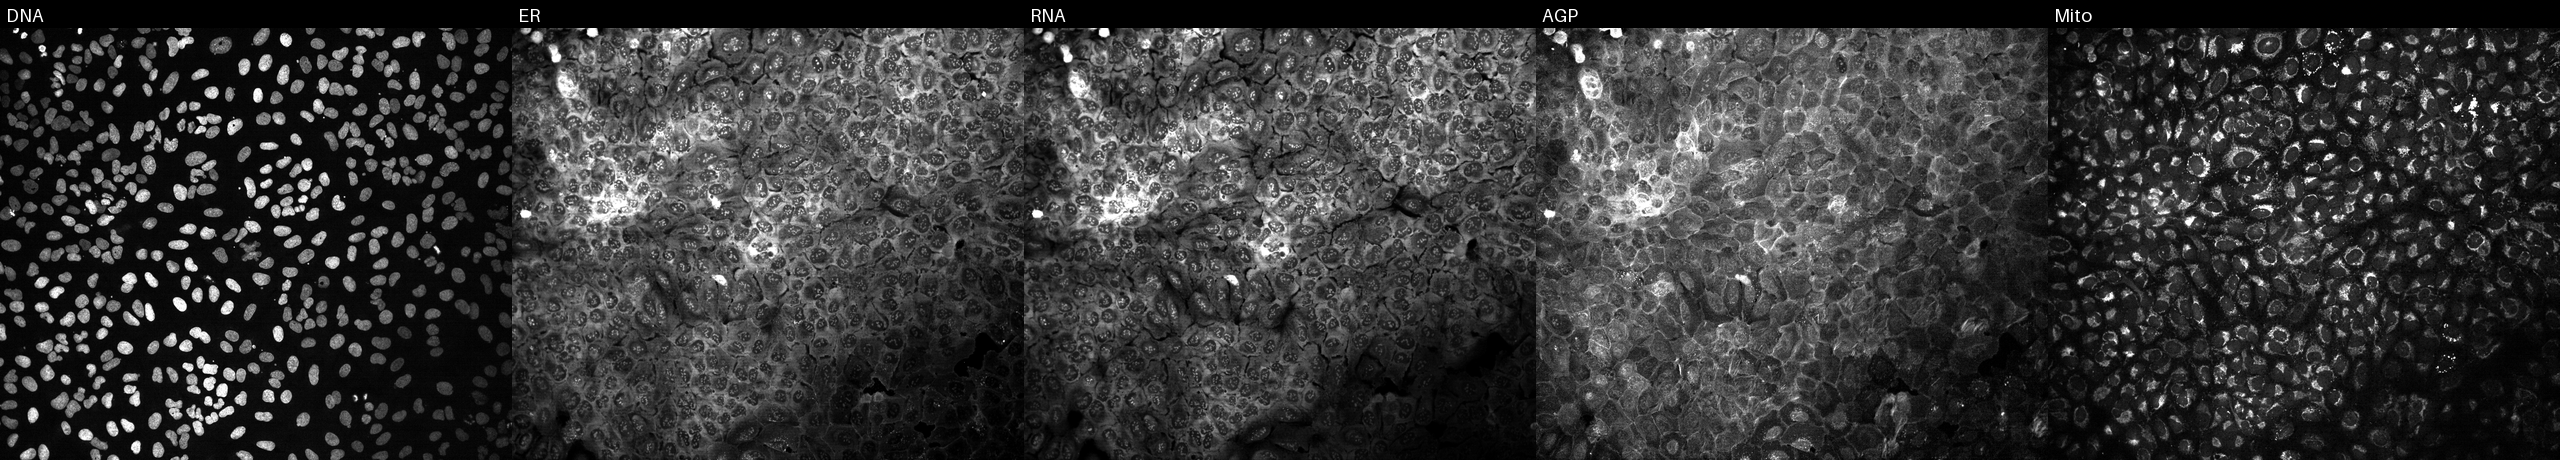
U2OS cells, Cell Painting assay, following CRISPR knockout of ACOXL. Panels show, left to right, DNA (nuclei); ER (endoplasmic reticulum); RNA (nucleoli and cytoplasmic RNA); AGP (actin cytoskeleton, Golgi, and plasma membrane); Mito (mitochondria). Each panel is percentile-stretched 16-bit fluorescence.